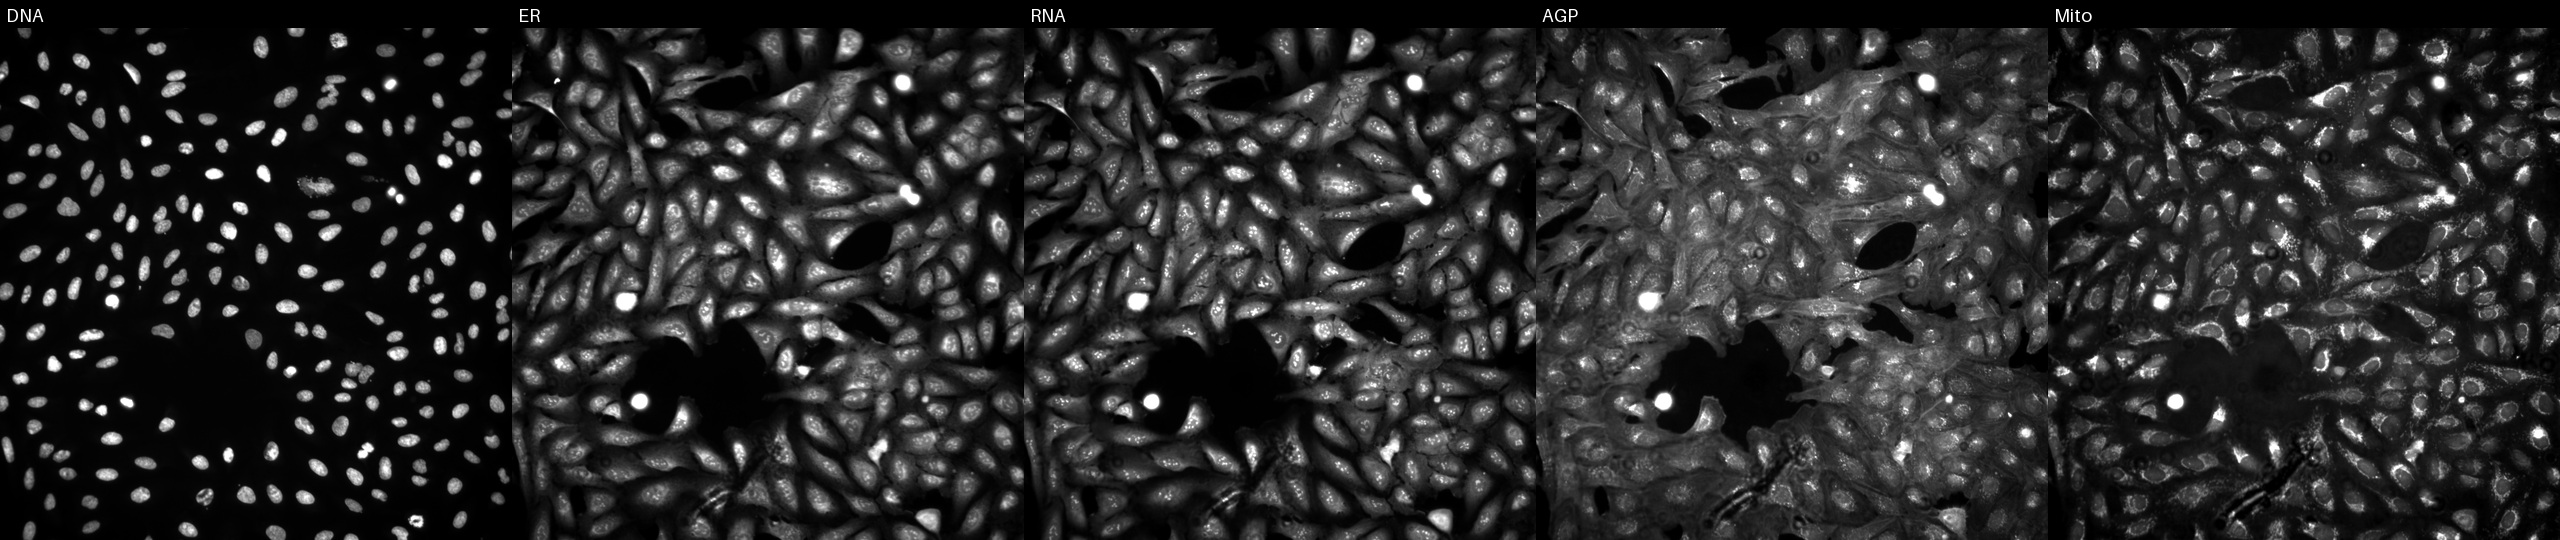
U2OS cells, Cell Painting assay, in an empty control well (no perturbation). Panels show, left to right, Hoechst 33342, concanavalin A, SYTO 14, phalloidin and WGA, MitoTracker. Each panel is percentile-stretched 16-bit fluorescence.